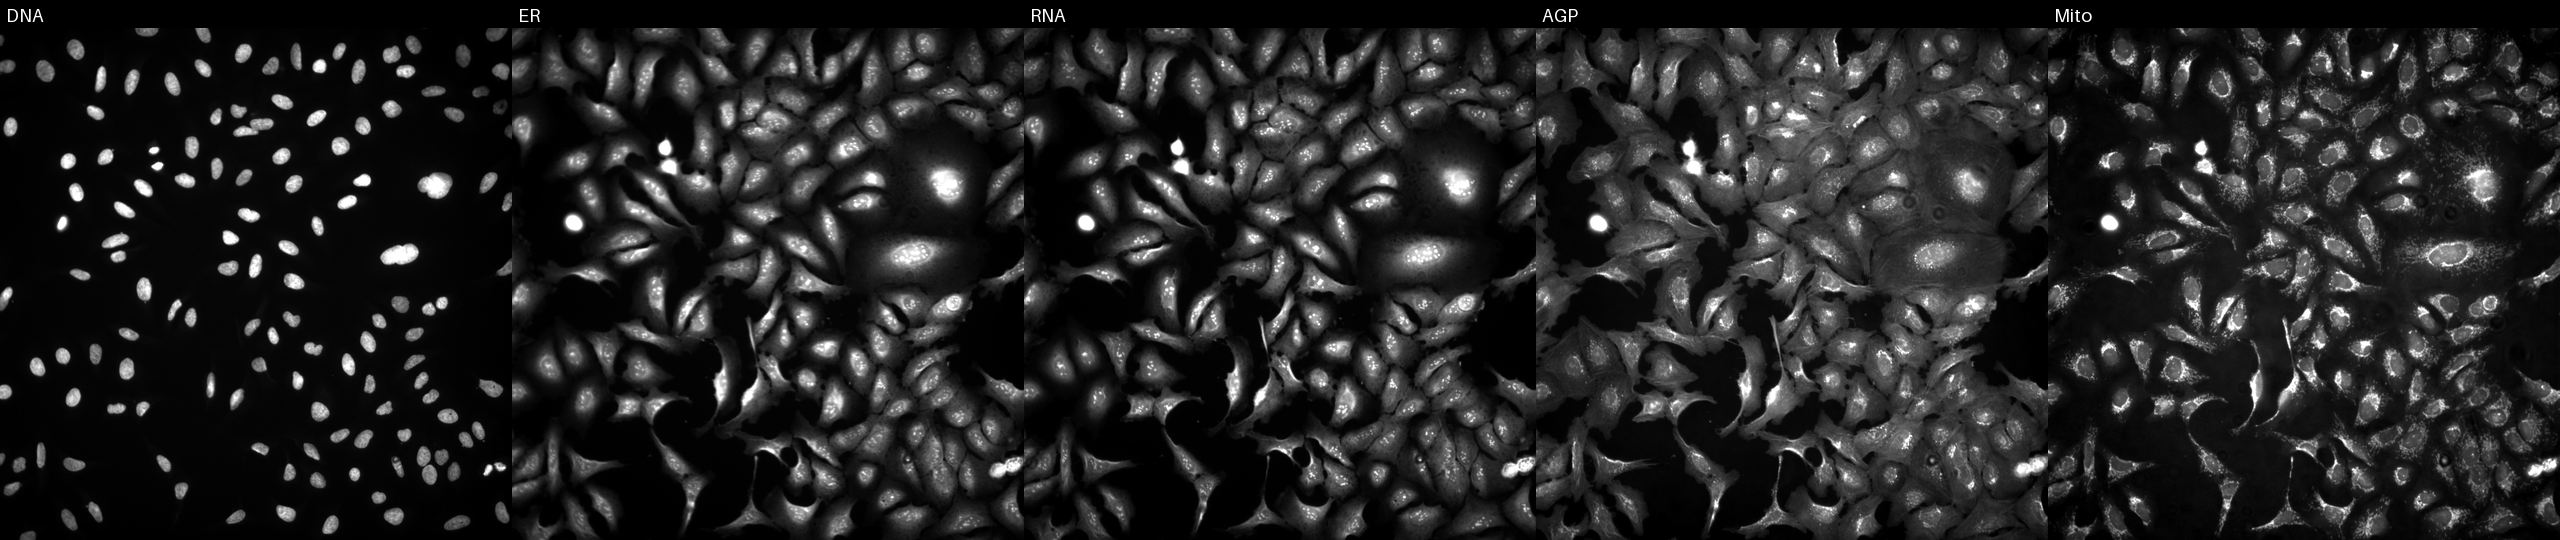
Five-channel Cell Painting image of U2OS cells transduced with an ORF construct for MCPH1. Panels show, left to right, Hoechst 33342, concanavalin A, SYTO 14, phalloidin and WGA, MitoTracker. Source 4, plate BR00124787, well L03.